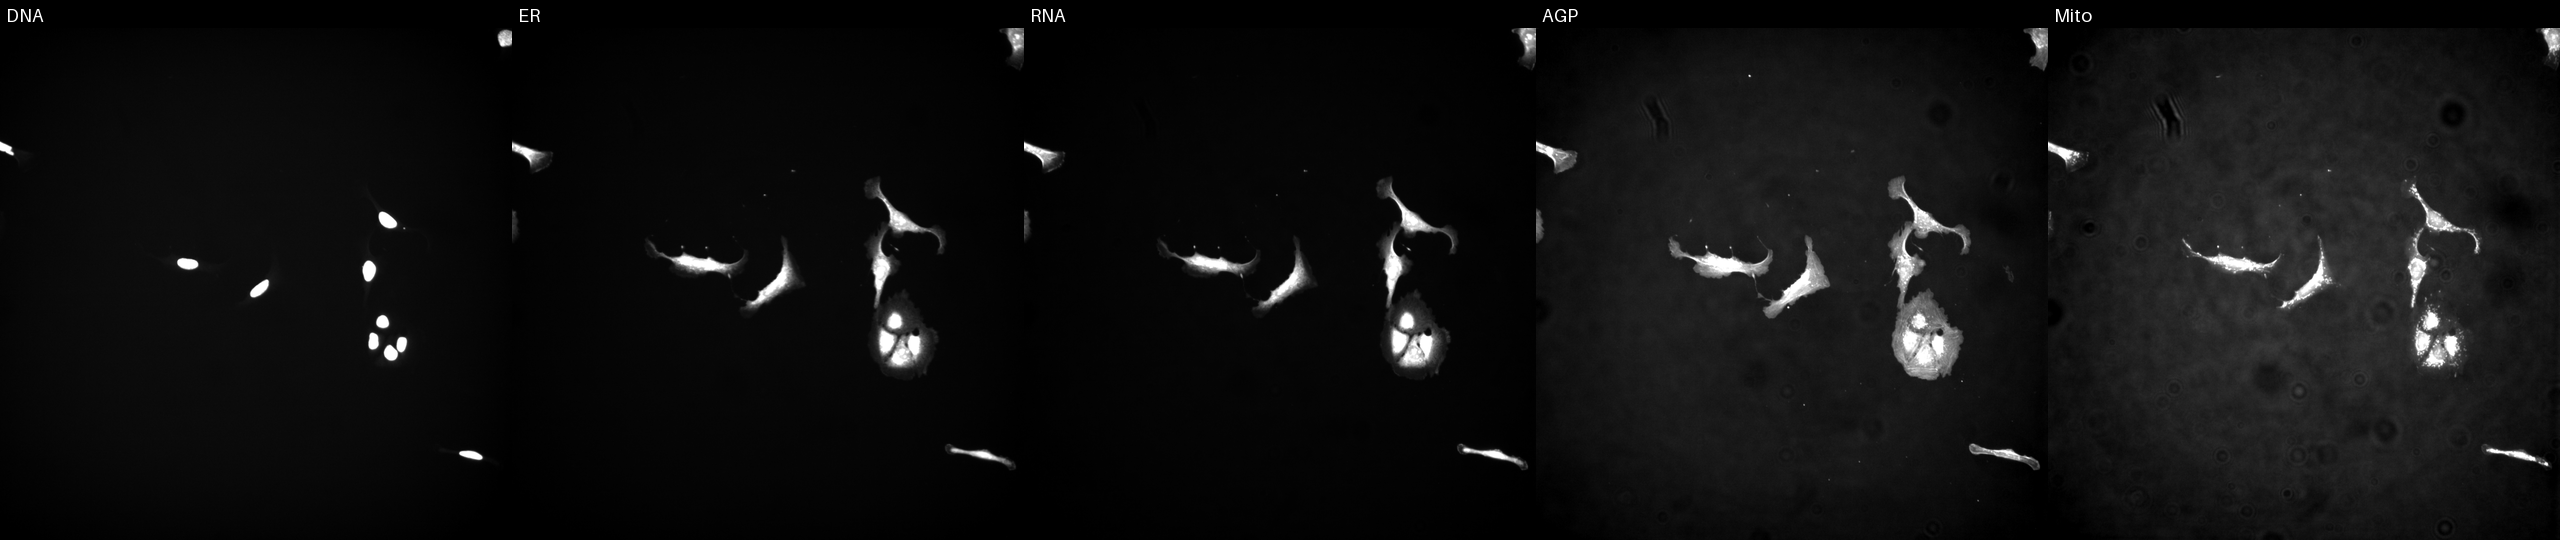
High-content fluorescence microscopy (Cell Painting). Cell line: U2OS. Perturbation: expressing HcRed (ORF negative control) (JUMP id JCP2022_915129). Channels (left→right): Hoechst 33342, concanavalin A, SYTO 14, phalloidin and WGA, MitoTracker.